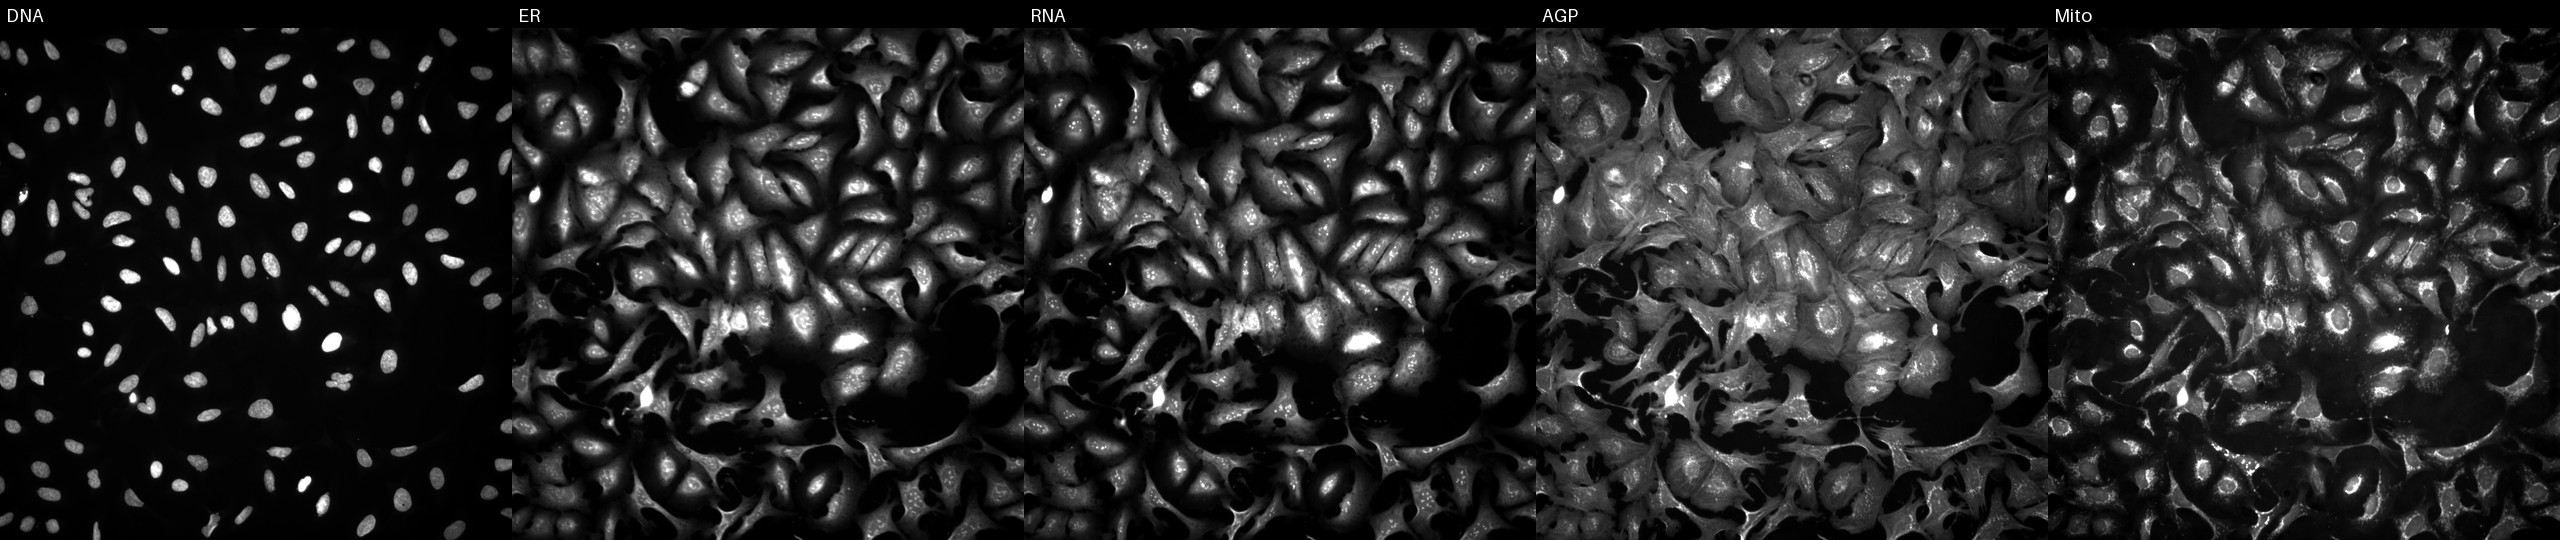
High-content fluorescence microscopy (Cell Painting). Cell line: U2OS. Perturbation: transduced with an ORF construct for KSR1. The five panels, left to right, show DNA (nuclei); ER (endoplasmic reticulum); RNA (nucleoli and cytoplasmic RNA); AGP (actin cytoskeleton, Golgi, and plasma membrane); Mito (mitochondria). Source 4, plate BR00123945, well K04.